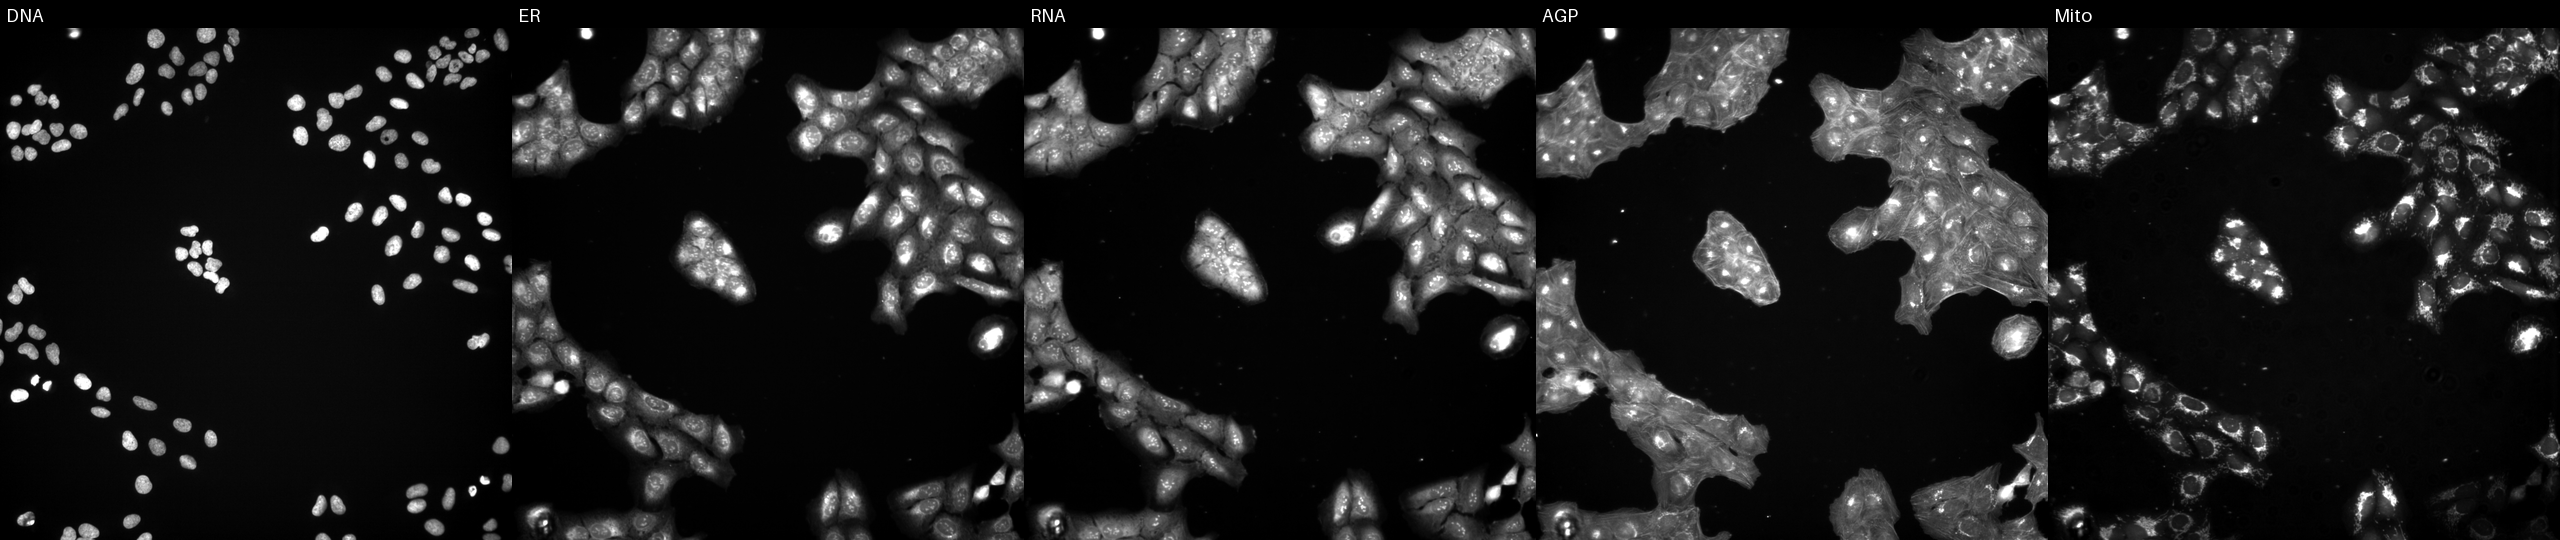
U2OS cells, Cell Painting assay, in an empty control well (no perturbation). The five panels, left to right, show Hoechst 33342, concanavalin A, SYTO 14, phalloidin and WGA, MitoTracker. Each panel is percentile-stretched 16-bit fluorescence.